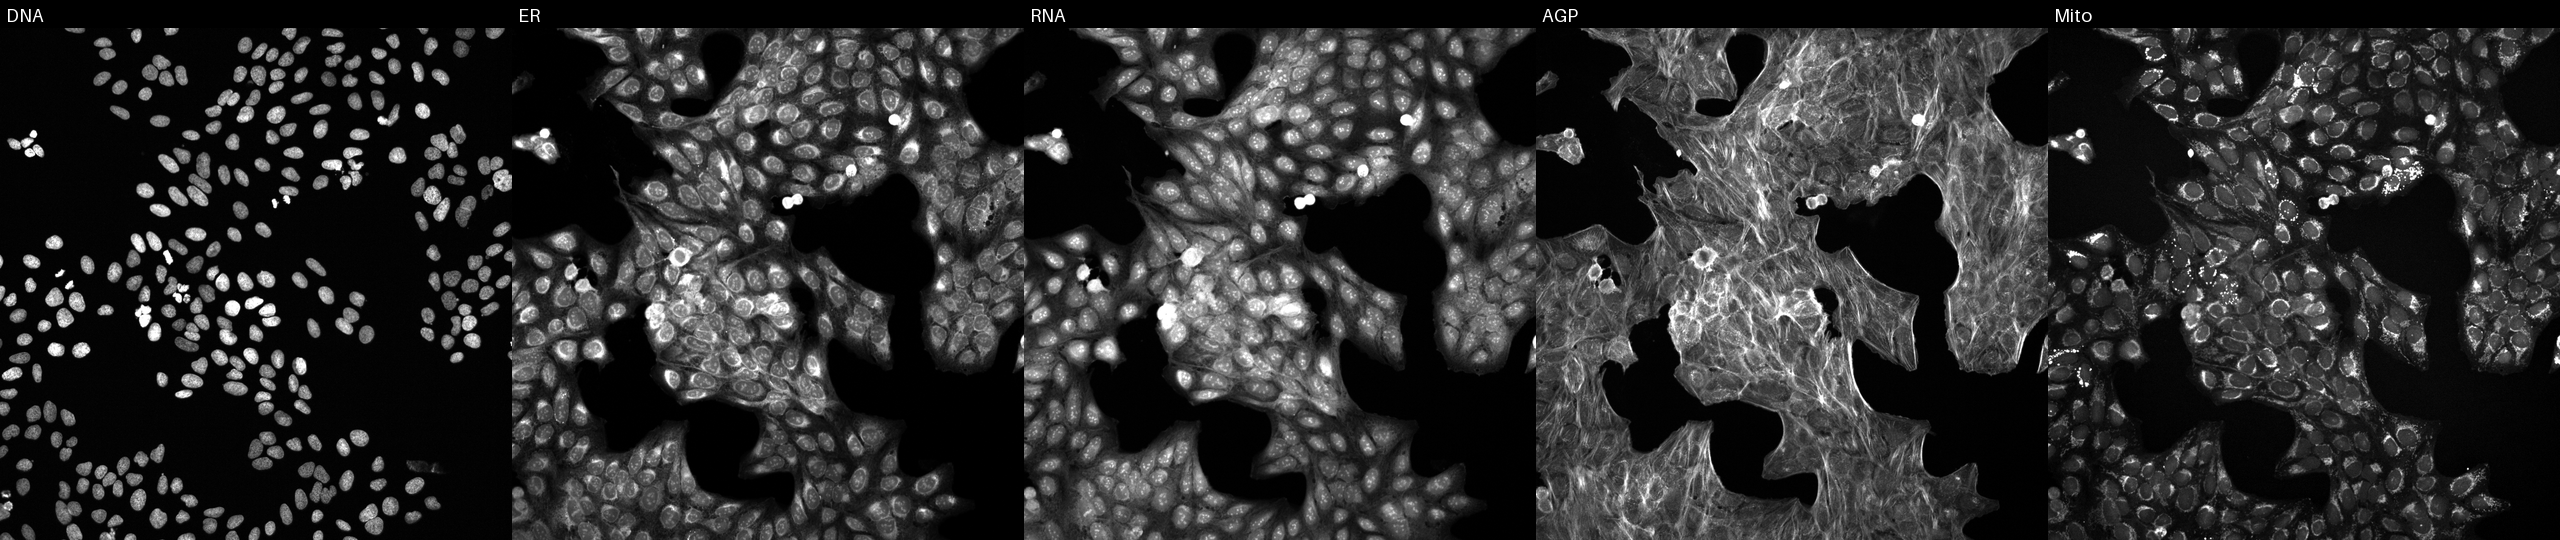
The five panels, left to right, show Hoechst 33342, concanavalin A, SYTO 14, phalloidin and WGA, MitoTracker. U2OS osteosarcoma cells treated with LY2109761 (positive-control compound) (JUMP id JCP2022_035095). Cell Painting assay, JUMP-CP dataset. Source 6, plate 110000293082, well A24.